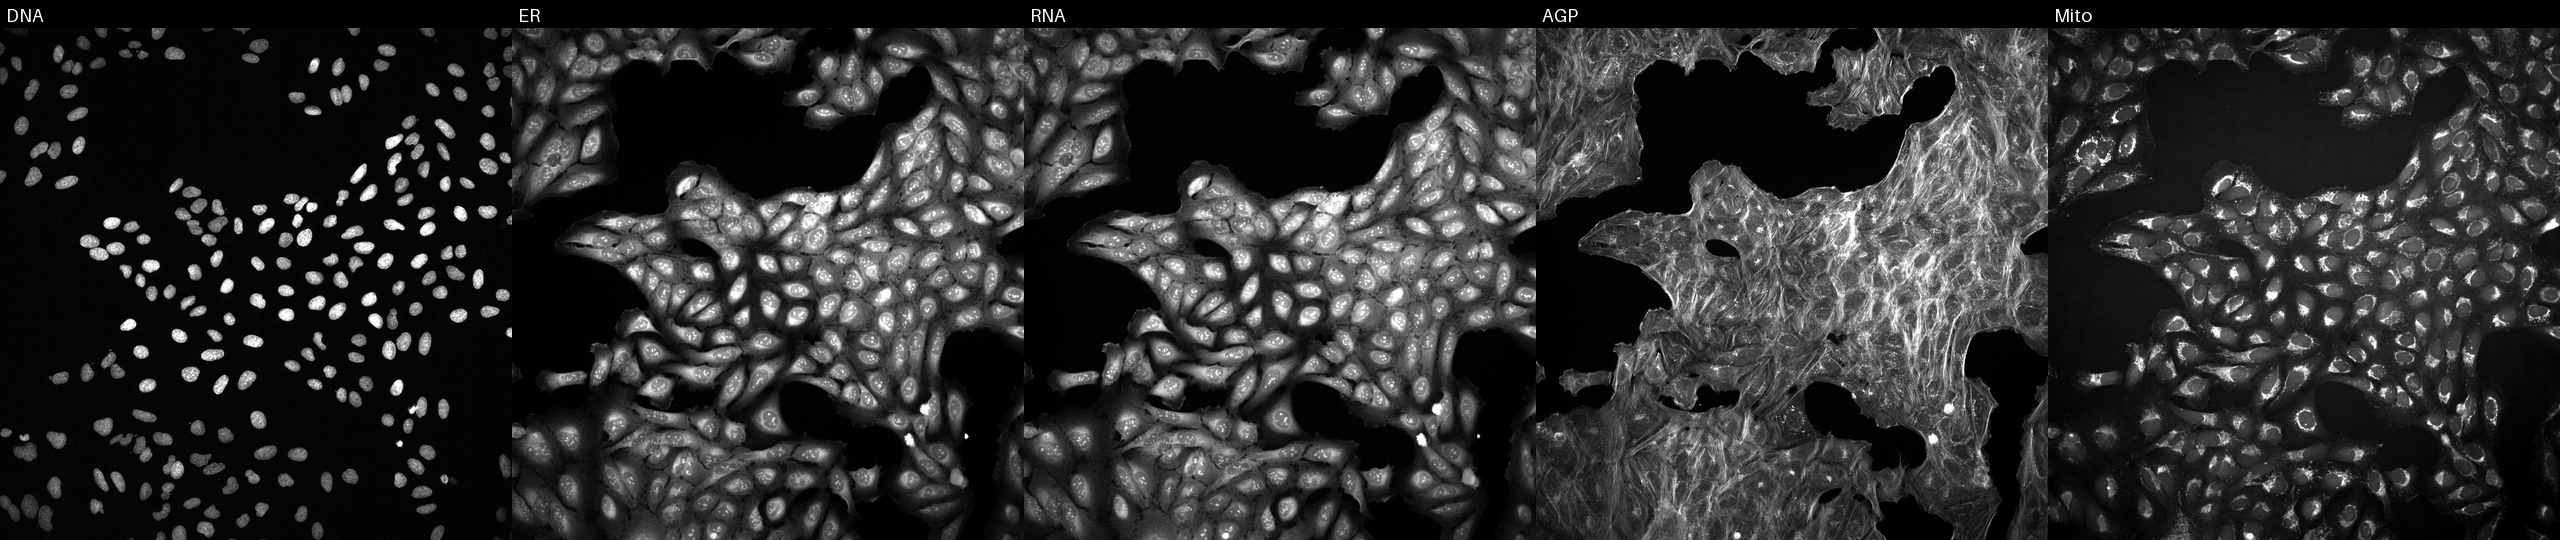
High-content fluorescence microscopy (Cell Painting). Cell line: U2OS. Perturbation: exposed to a small-molecule compound. From left to right: Hoechst 33342, concanavalin A, SYTO 14, phalloidin and WGA, MitoTracker.